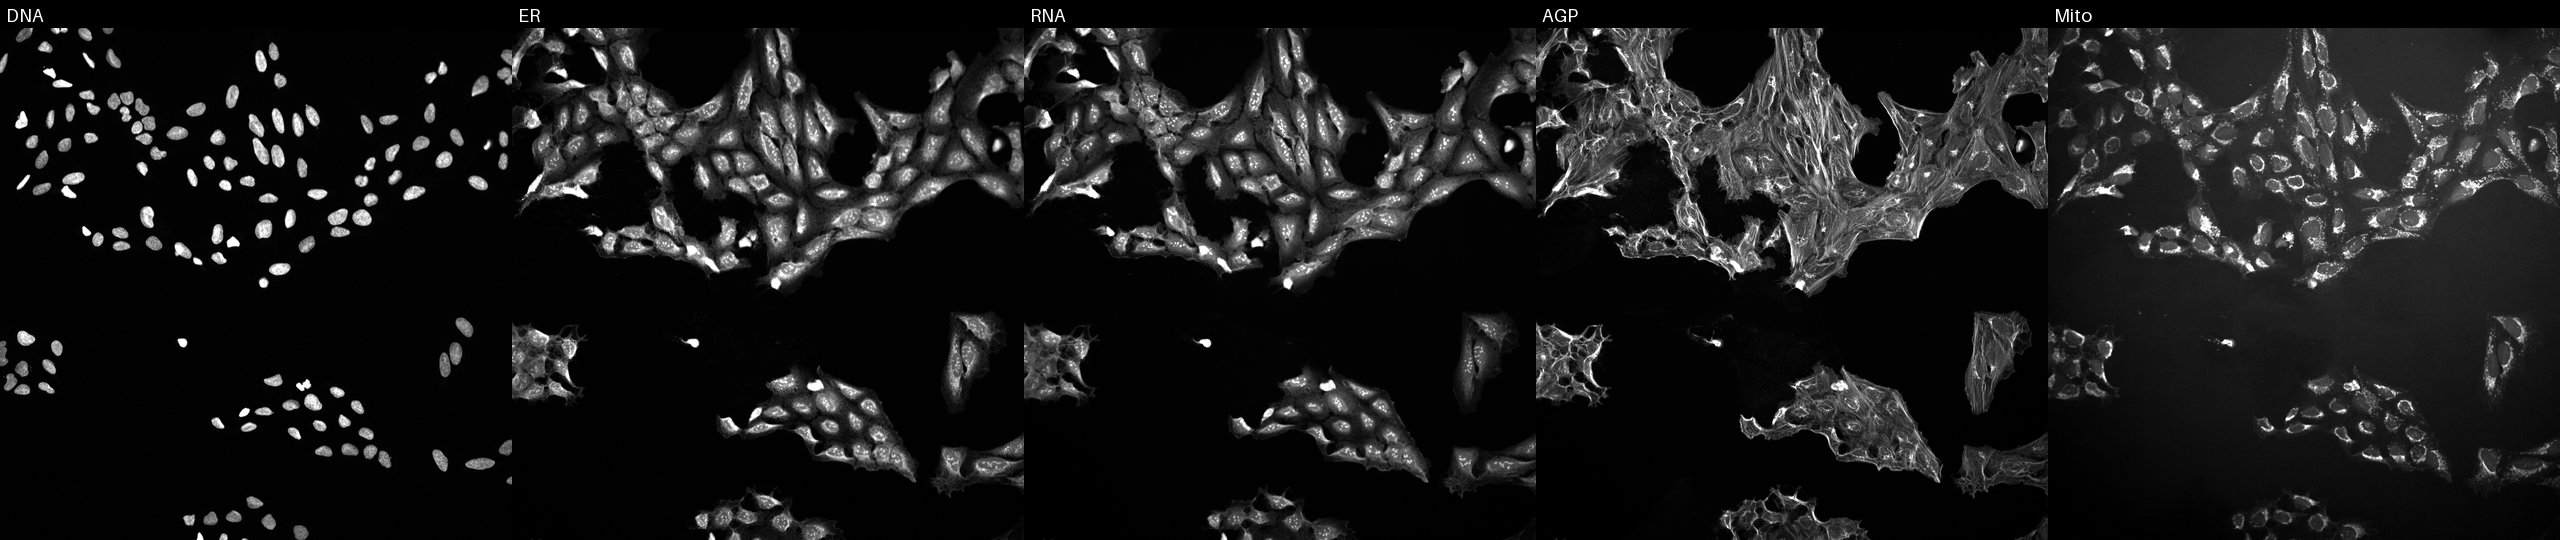
Five-channel Cell Painting image of U2OS cells perturbed with a small-molecule compound [SMILES: CCN1C(C)(C)CC(Oc2ccc(C(=O)Nc3ccc(NC(=O)N=c4cc(C(C)(C)C)o[nH]4)cc3)nc2)CC1(C)C]. From left to right: DNA (nuclei); ER (endoplasmic reticulum); RNA (nucleoli and cytoplasmic RNA); AGP (actin cytoskeleton, Golgi, and plasma membrane); Mito (mitochondria). Source 10, plate Dest210726-160150, well C10.